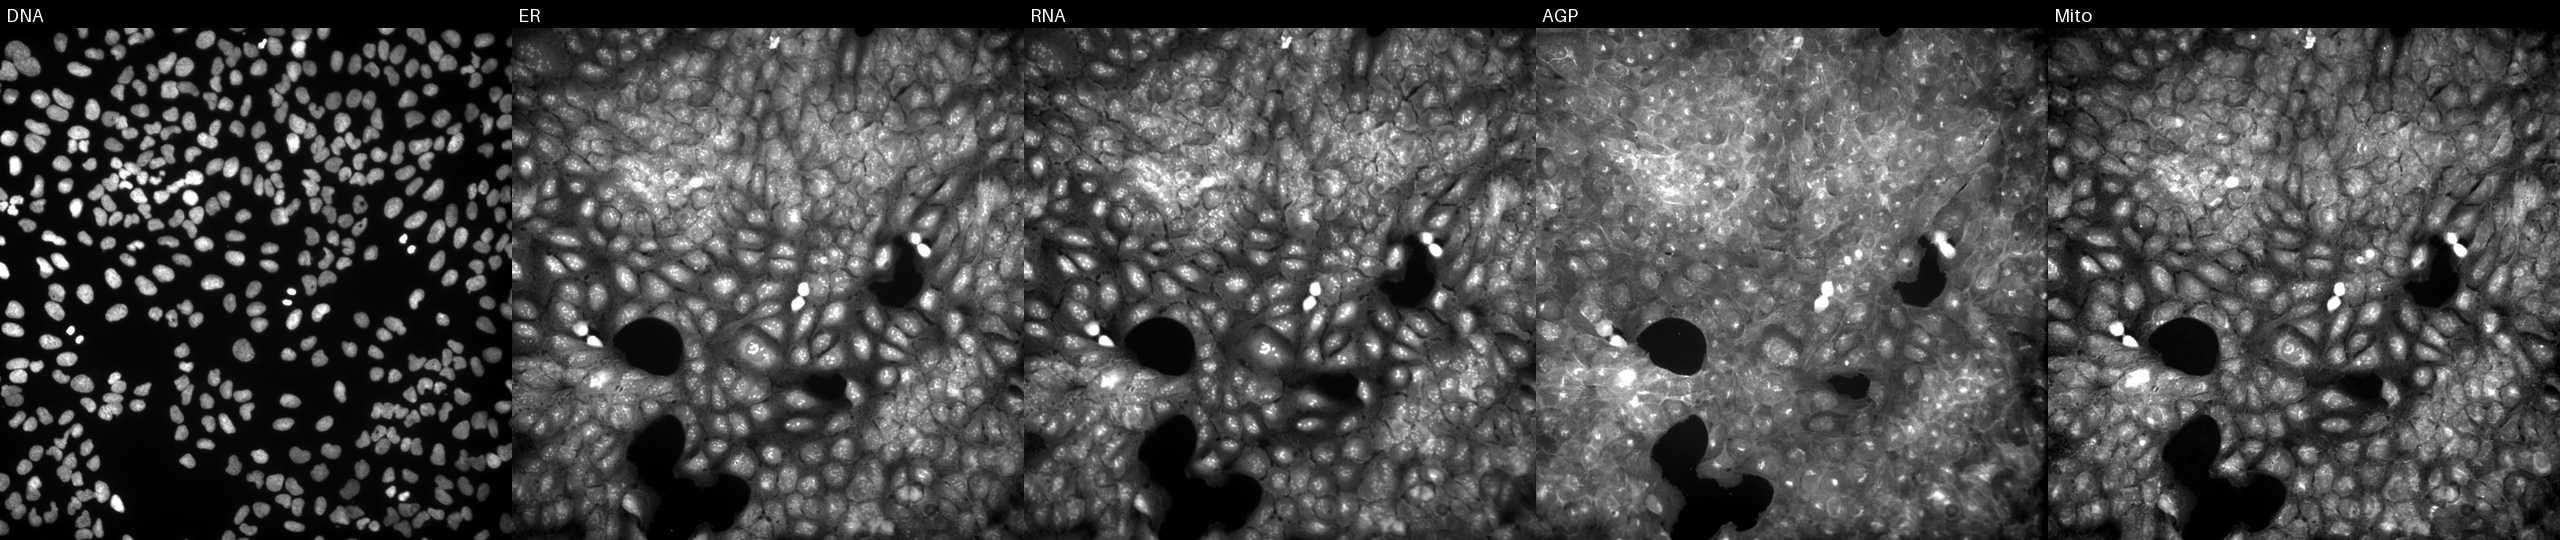
U2OS cells, Cell Painting assay, treated with a small-molecule compound (InChIKey STHAHFPLLHRRRO-UHFFFAOYSA-N) (JUMP id JCP2022_085489). From left to right: Hoechst 33342, concanavalin A, SYTO 14, phalloidin and WGA, MitoTracker. Each panel is percentile-stretched 16-bit fluorescence.